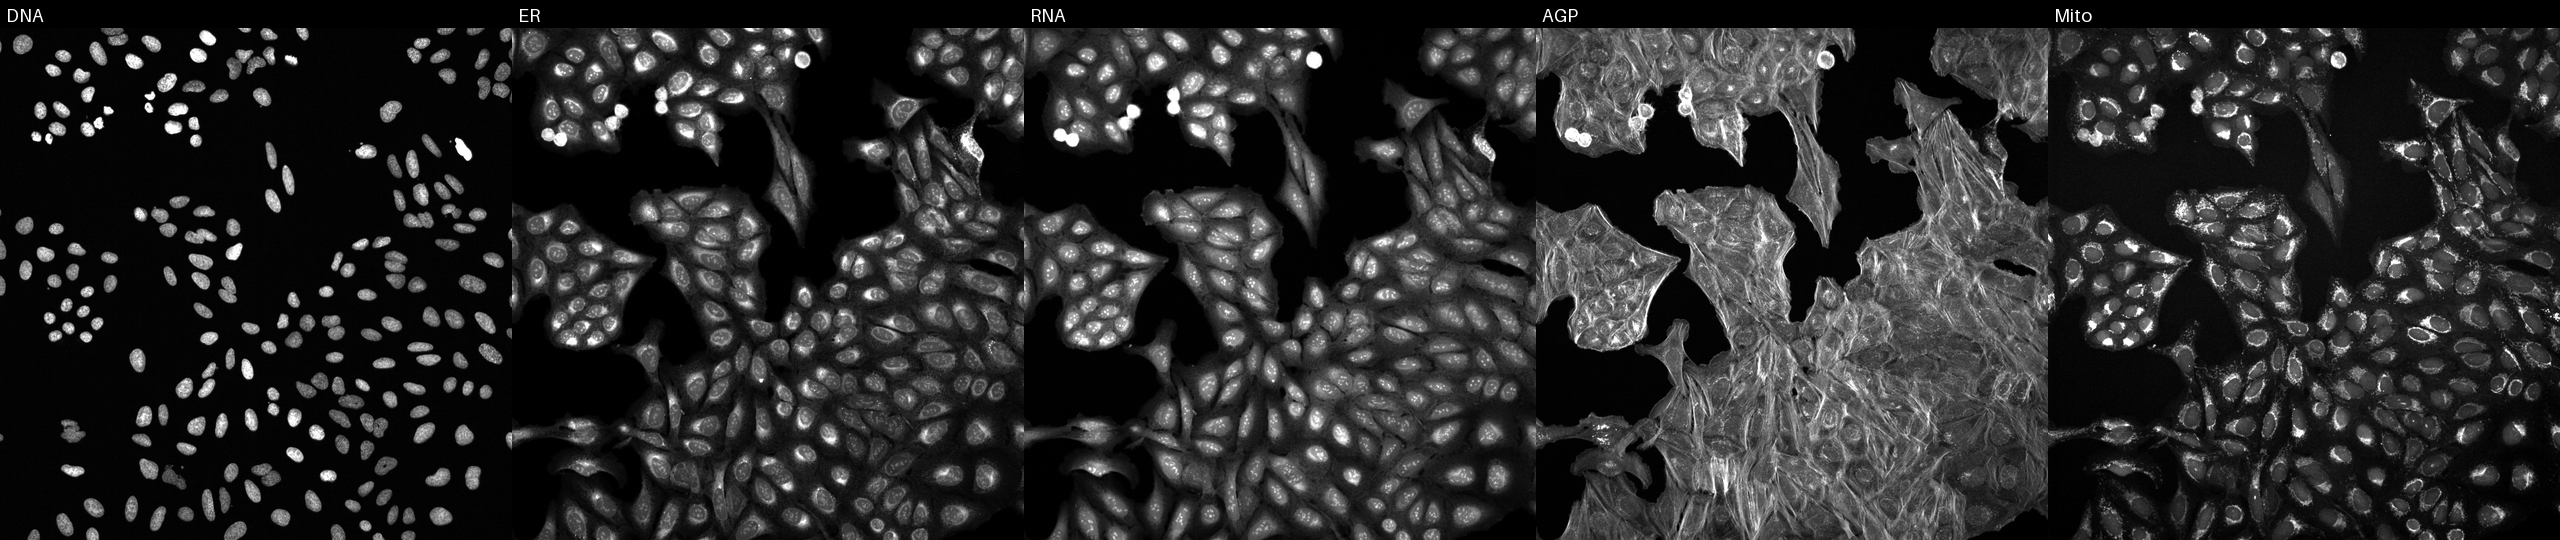
High-content fluorescence microscopy (Cell Painting). Cell line: U2OS. Perturbation: perturbed with a small-molecule compound. From left to right: DNA (nuclei); ER (endoplasmic reticulum); RNA (nucleoli and cytoplasmic RNA); AGP (actin cytoskeleton, Golgi, and plasma membrane); Mito (mitochondria). Source 6, plate 110000293081, well F01.